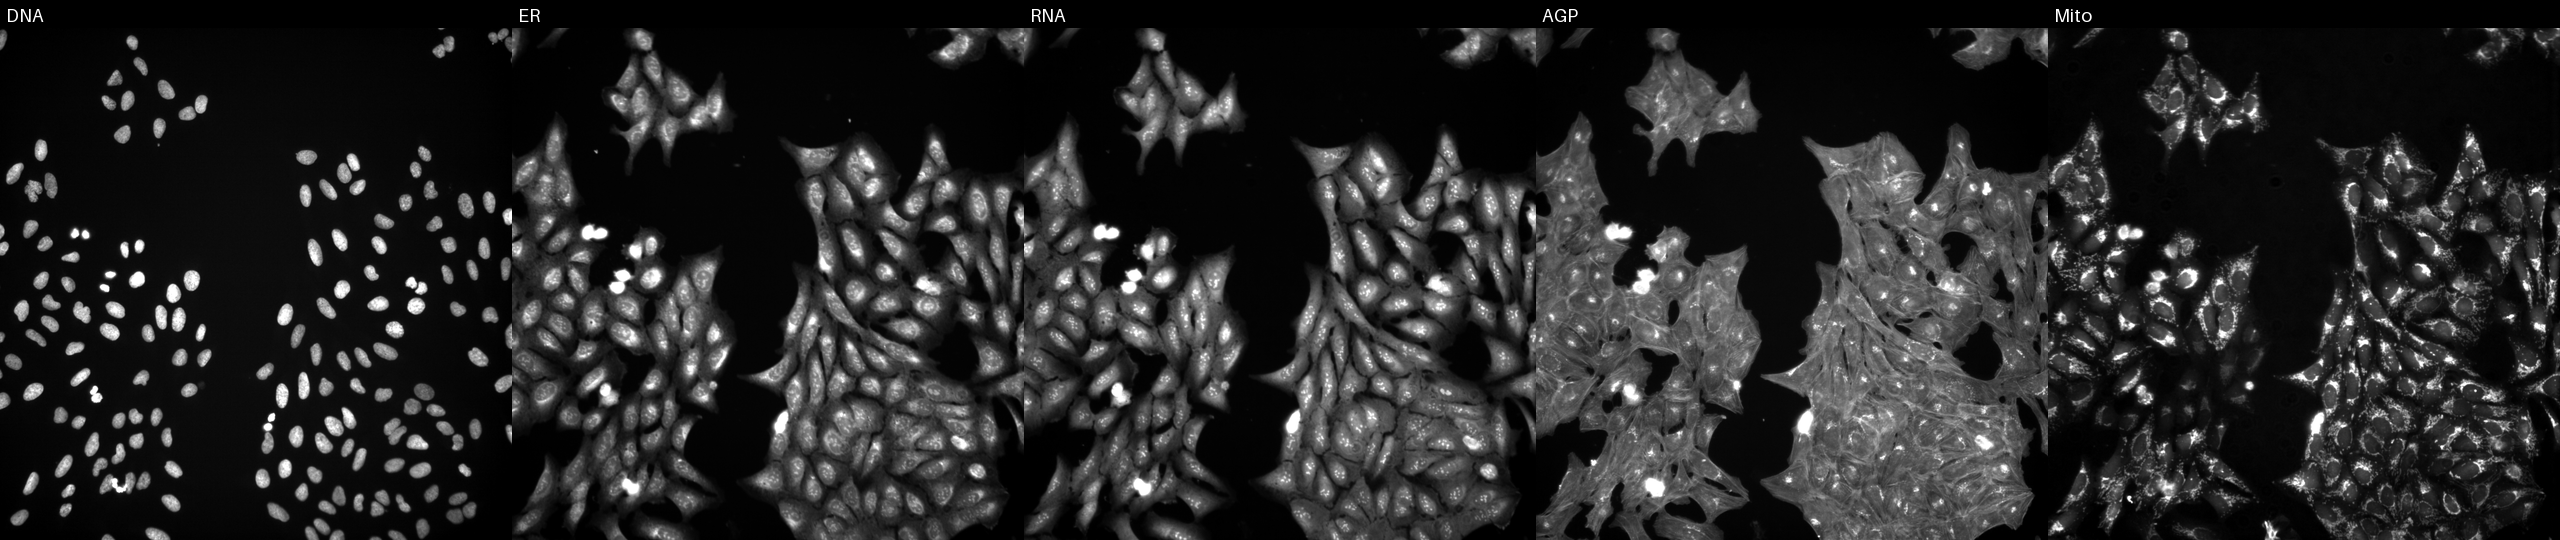
This image strip shows the five Cell Painting channels for a single field of U2OS cells treated with a small-molecule compound (InChIKey HFYPTENHTPNXGP-UHFFFAOYSA-N) (JUMP id JCP2022_029951). The five panels, left to right, show DNA, ER, RNA, AGP, and Mito.